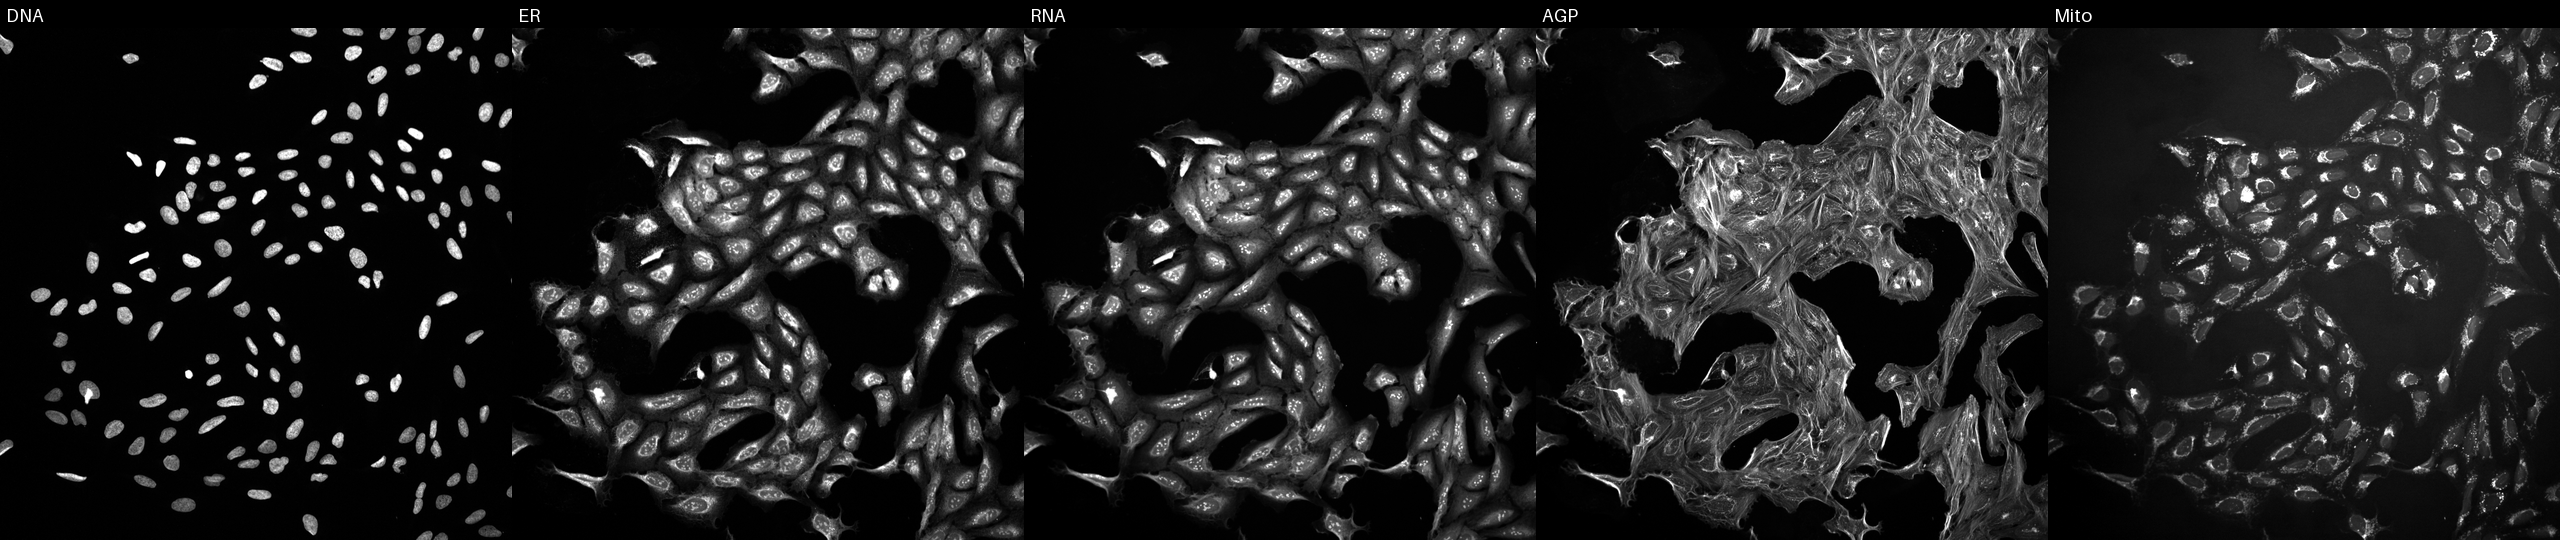
Channels (left→right): Hoechst 33342, concanavalin A, SYTO 14, phalloidin and WGA, MitoTracker. U2OS osteosarcoma cells treated with a small-molecule compound (InChIKey PFHDWRIVDDIFRP-UHFFFAOYSA-N). Cell Painting assay, JUMP-CP dataset. Source 10, plate Dest210727-153003, well F07.